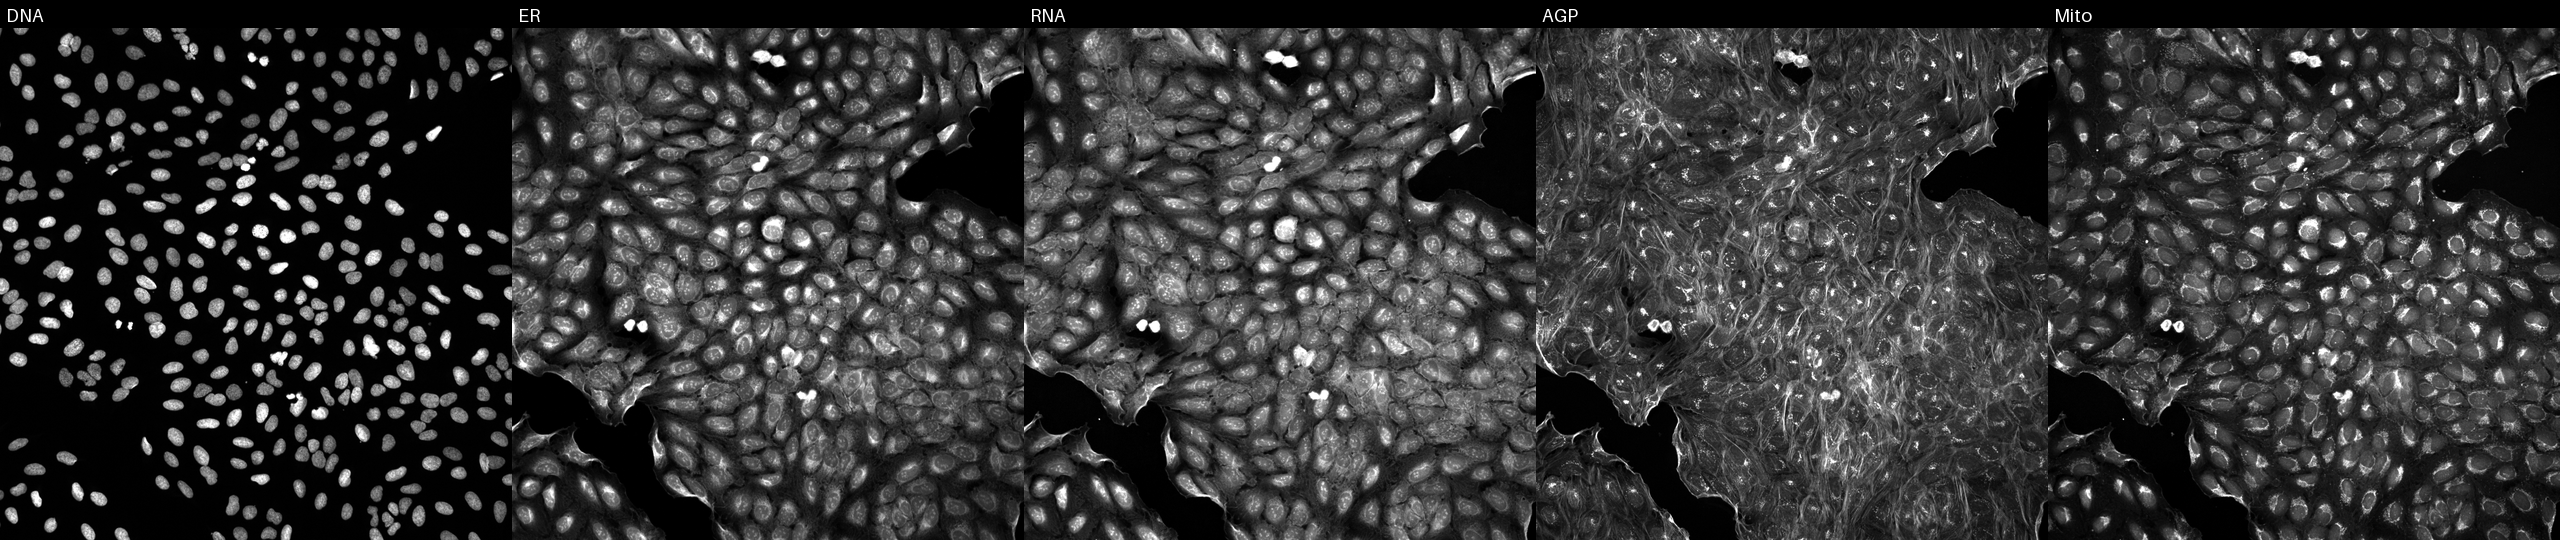
U2OS cells, Cell Painting assay, exposed to a small-molecule compound (JUMP id JCP2022_038675). From left to right: Hoechst 33342, concanavalin A, SYTO 14, phalloidin and WGA, MitoTracker. Each panel is percentile-stretched 16-bit fluorescence.